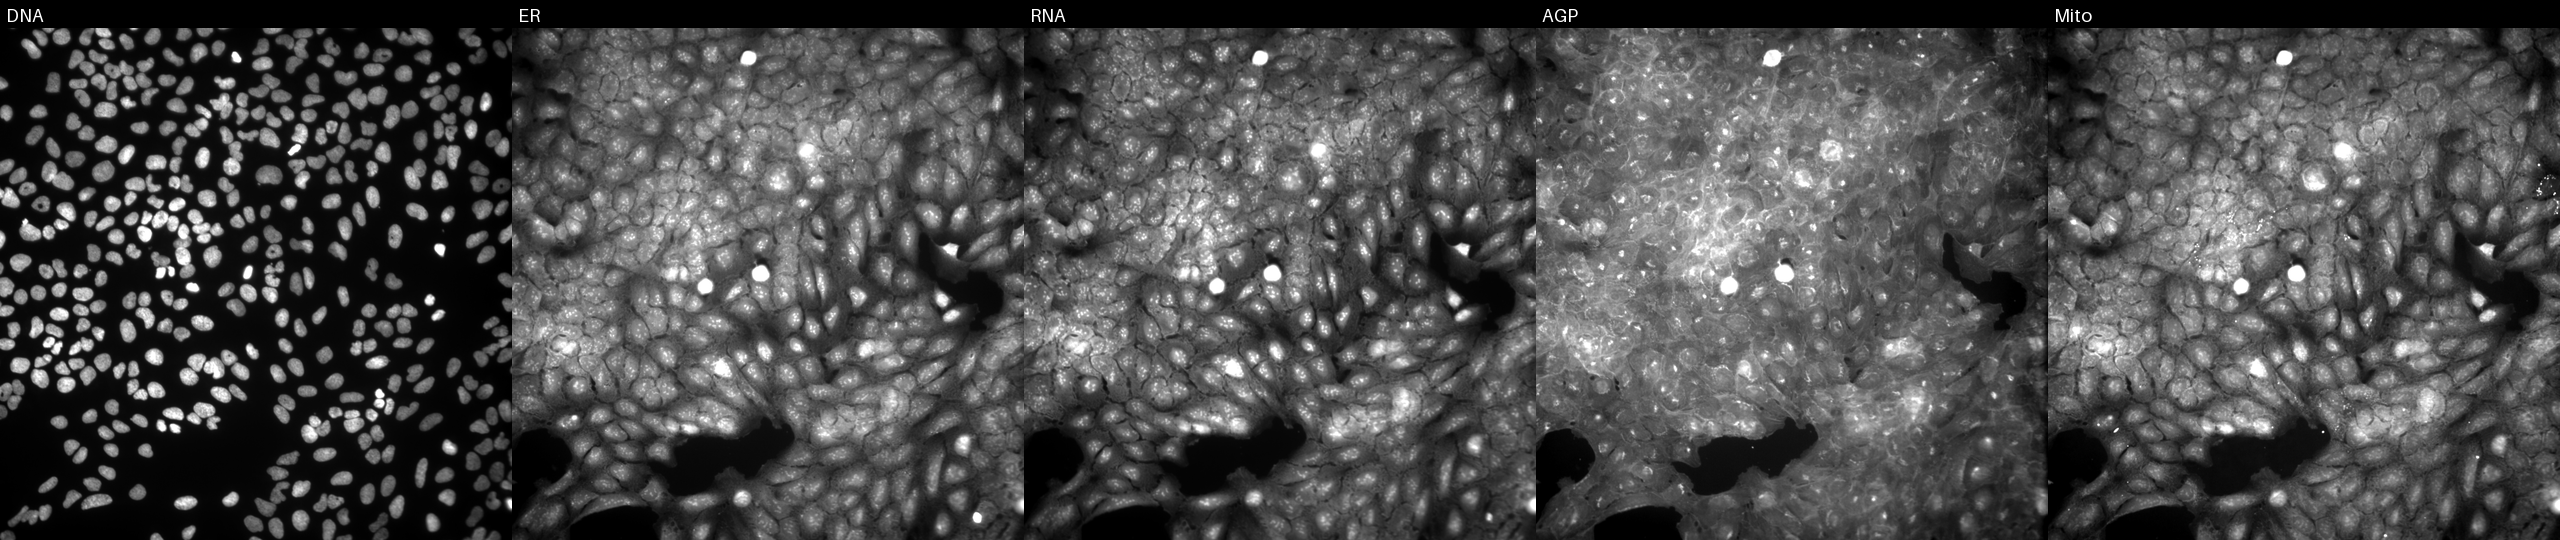
Panels show, left to right, DNA, ER, RNA, AGP, and Mito. U2OS osteosarcoma cells perturbed with a small-molecule compound (JUMP id JCP2022_095307). Cell Painting assay, JUMP-CP dataset.